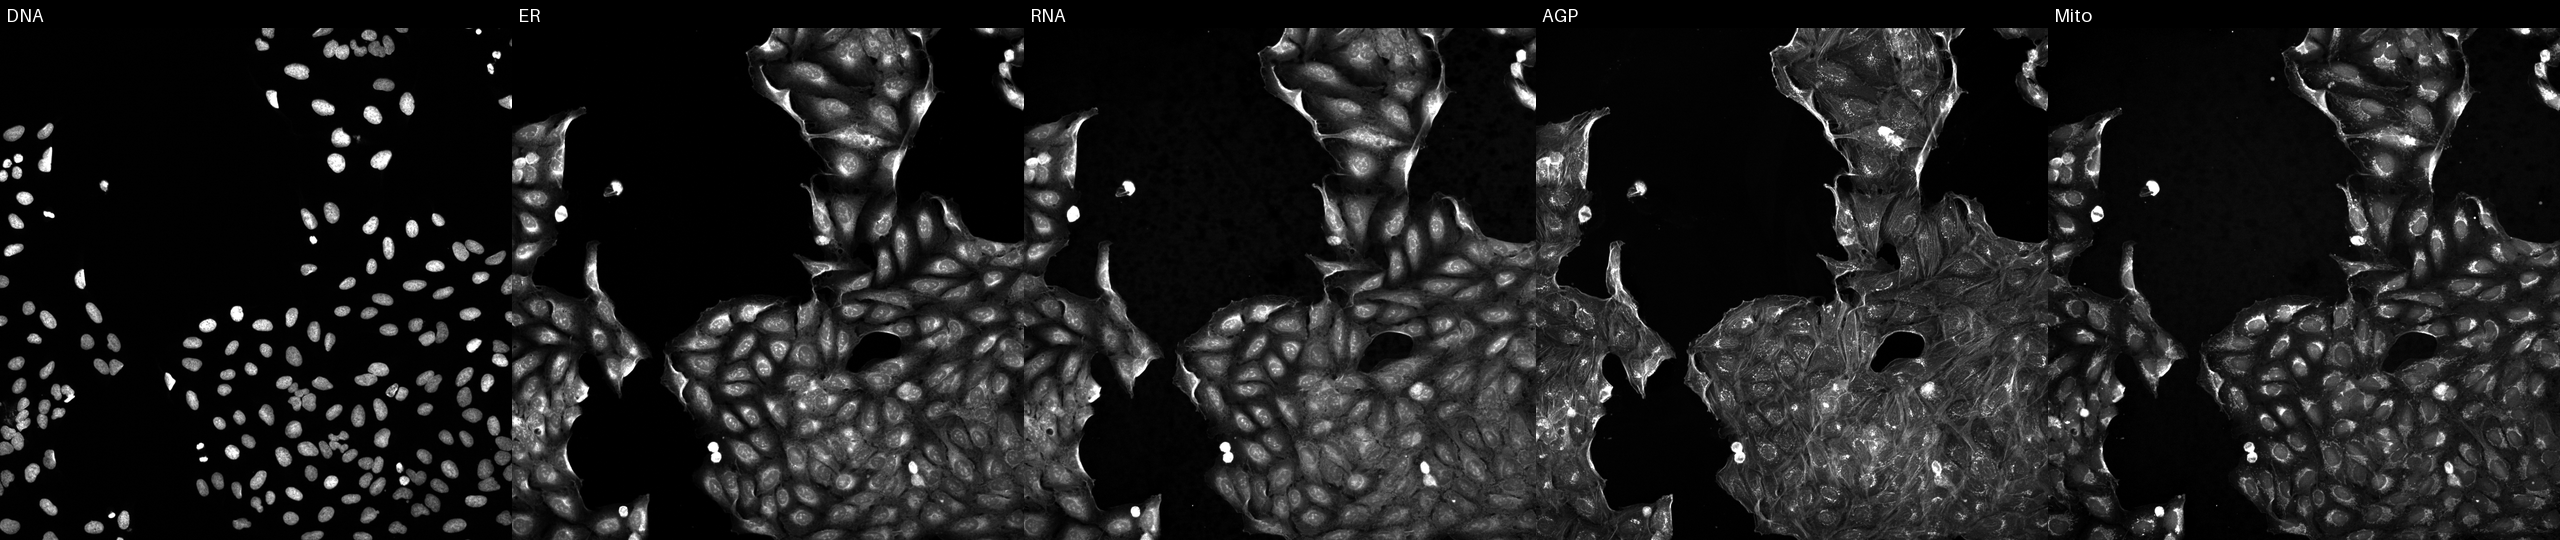
This image strip shows the five Cell Painting channels for a single field of U2OS cells perturbed with a small-molecule compound (InChIKey QUIIIYITNGOFEI-UHFFFAOYSA-N). Channels (left→right): DNA (nuclei); ER (endoplasmic reticulum); RNA (nucleoli and cytoplasmic RNA); AGP (actin cytoskeleton, Golgi, and plasma membrane); Mito (mitochondria).